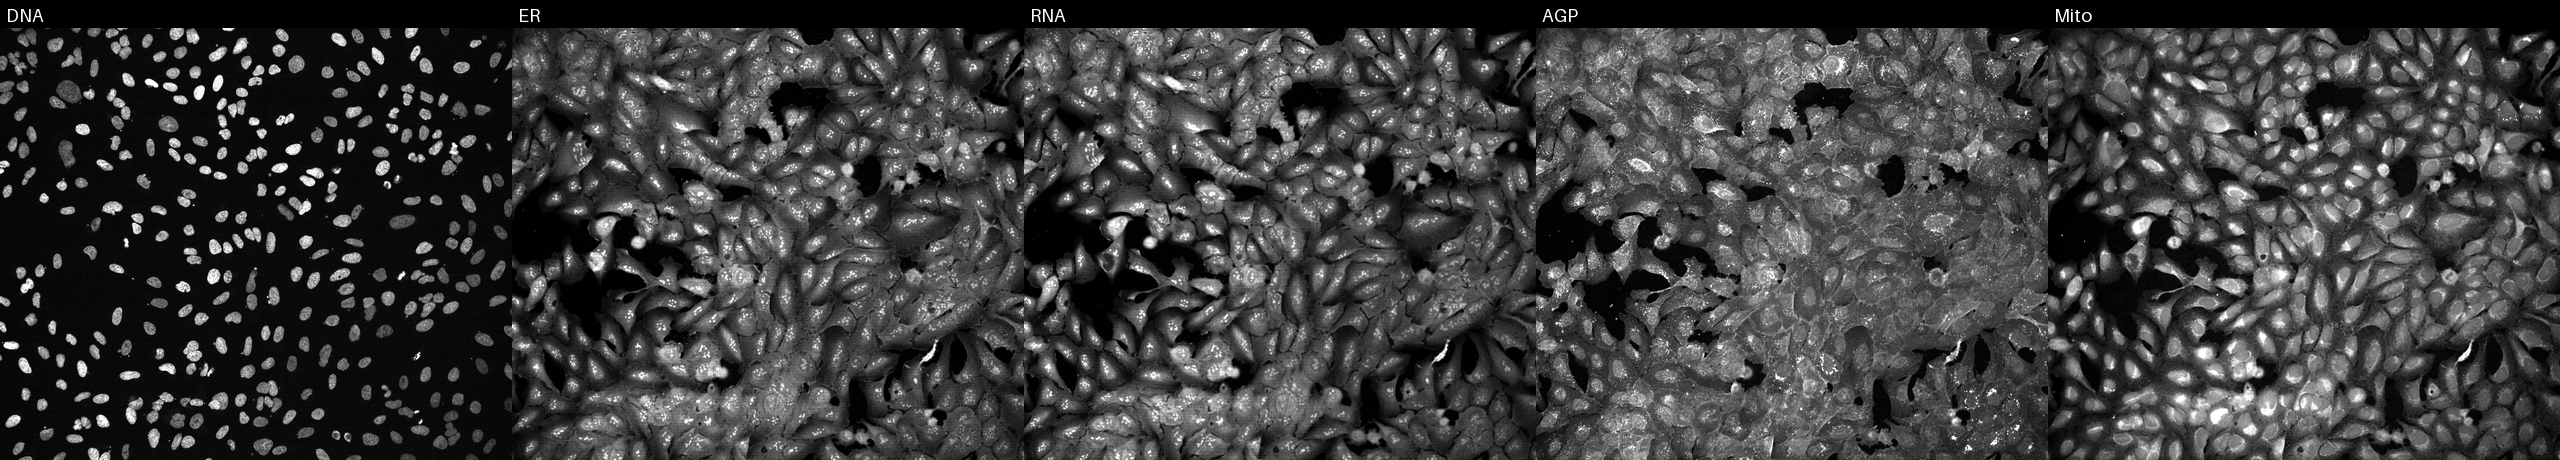
Panels show, left to right, Hoechst 33342, concanavalin A, SYTO 14, phalloidin and WGA, MitoTracker. U2OS osteosarcoma cells CRISPR-edited to disrupt GNPNAT1. Cell Painting assay, JUMP-CP dataset.